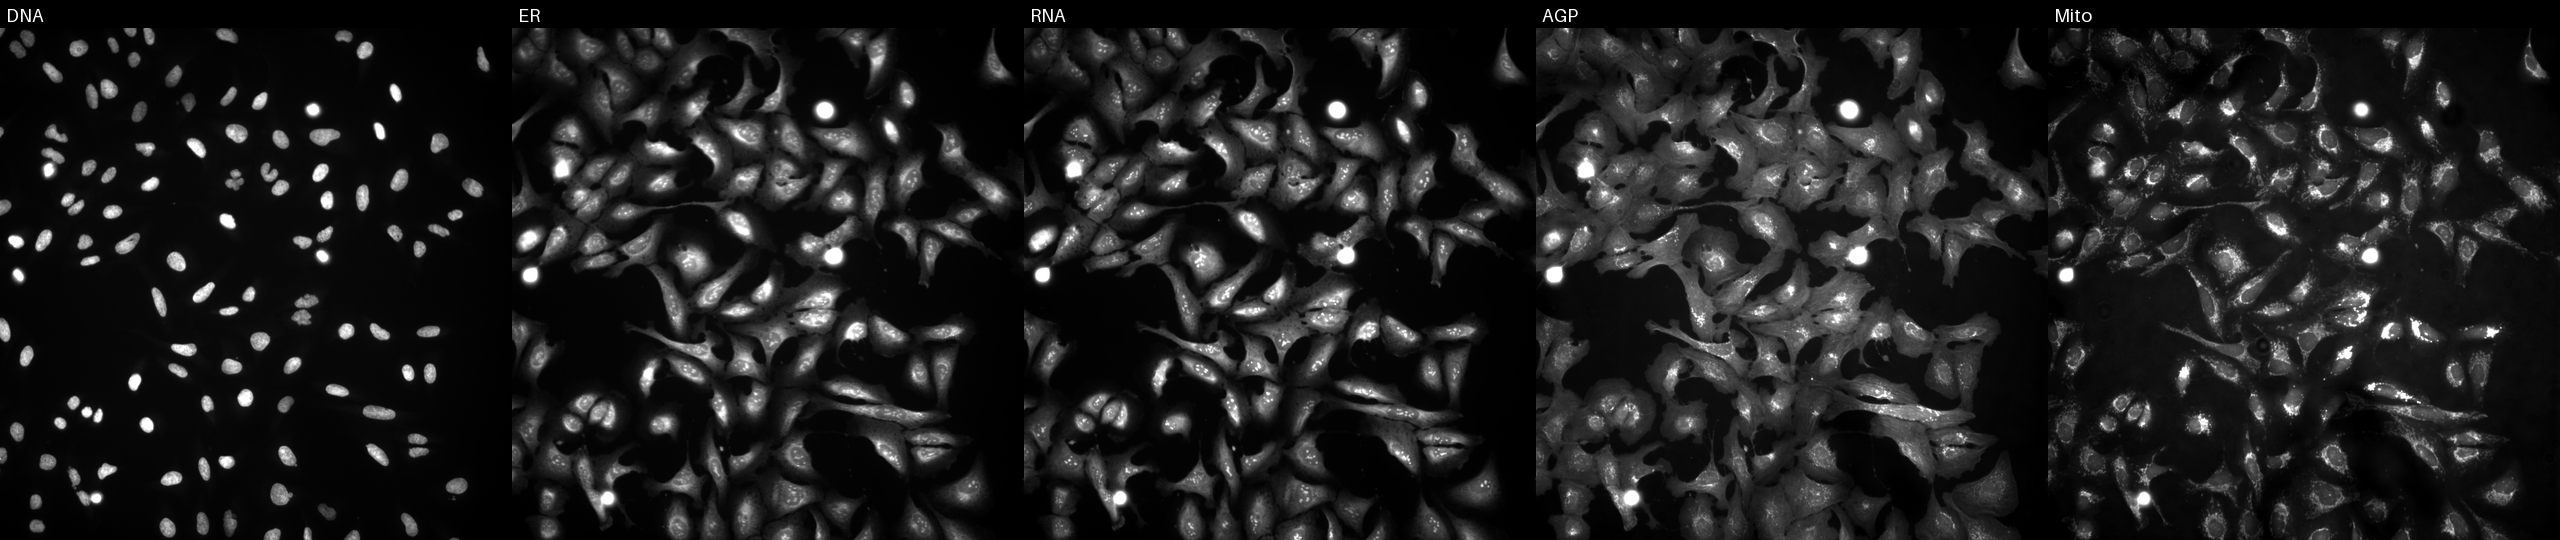
U2OS cells, Cell Painting assay, transduced with an ORF construct for ANXA2. Panels show, left to right, Hoechst 33342, concanavalin A, SYTO 14, phalloidin and WGA, MitoTracker. Each panel is percentile-stretched 16-bit fluorescence. Source 4, plate BR00121543, well D07.